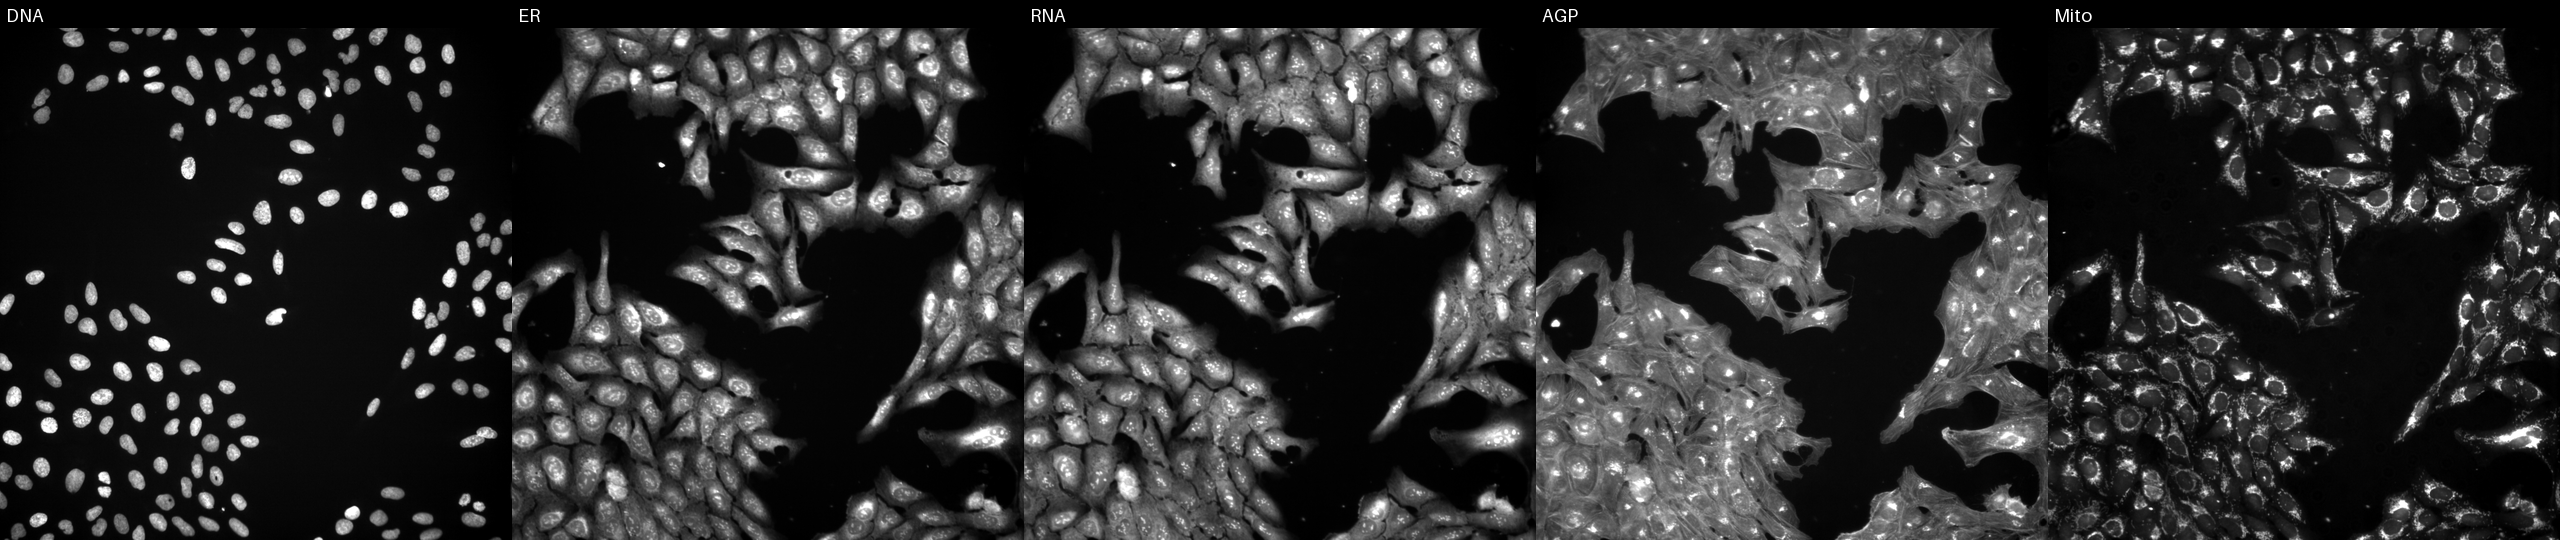
High-content fluorescence microscopy (Cell Painting). Cell line: U2OS. Perturbation: exposed to a small-molecule compound (InChIKey NJUKCOMLVQZISK-UHFFFAOYSA-N). Channels (left→right): DNA (nuclei); ER (endoplasmic reticulum); RNA (nucleoli and cytoplasmic RNA); AGP (actin cytoskeleton, Golgi, and plasma membrane); Mito (mitochondria). Source 3, plate BR5867a3, well F12.